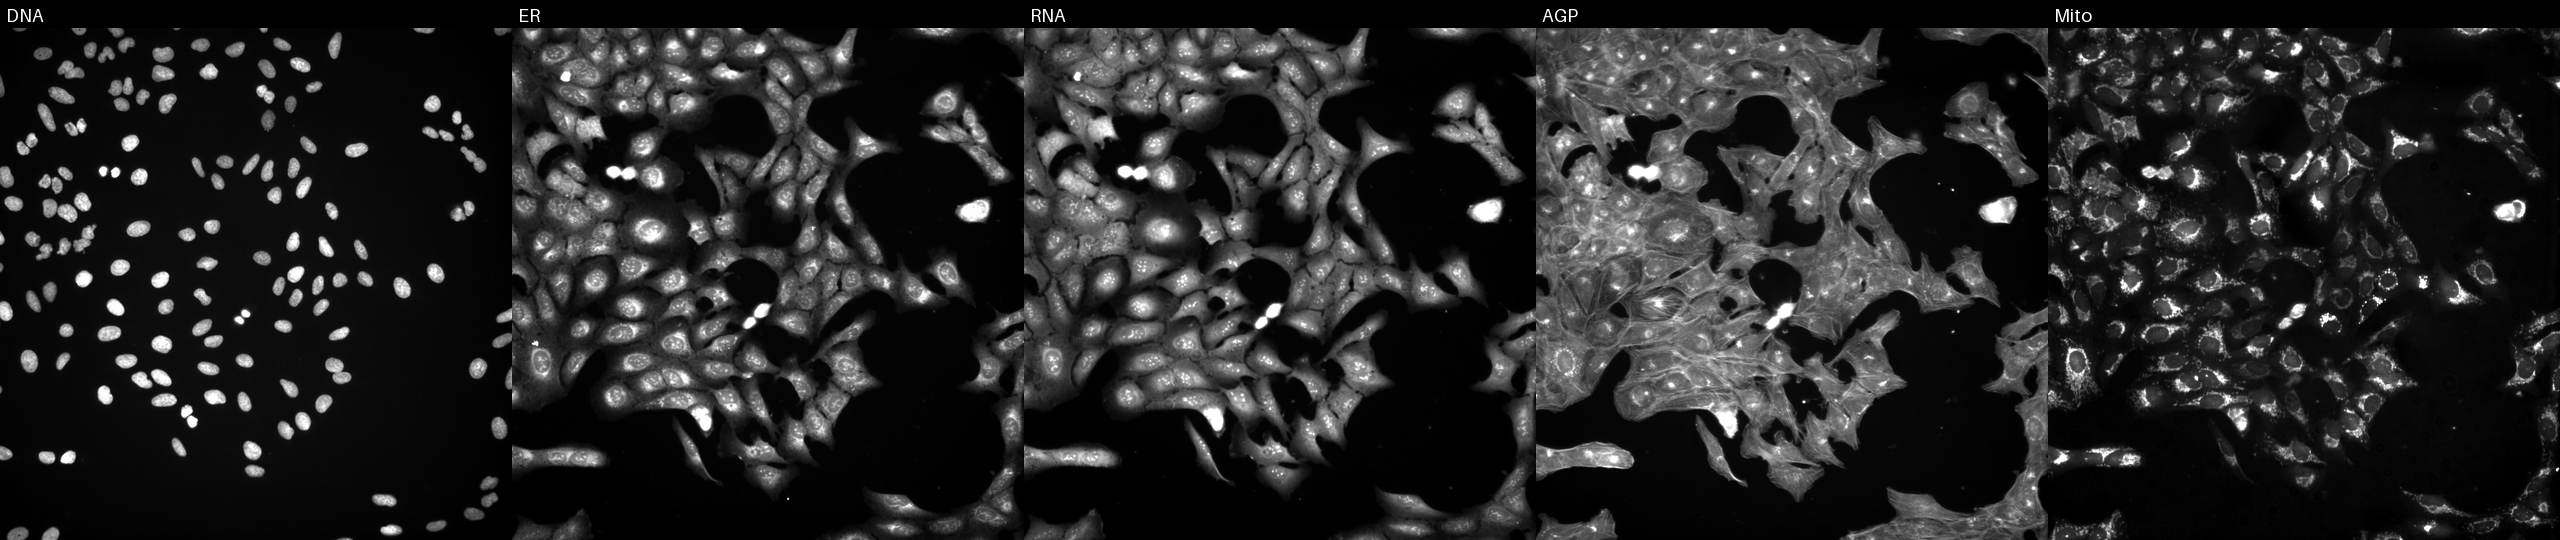
U2OS cells, Cell Painting assay, treated with DMSO vehicle only (negative control) (JUMP id JCP2022_033924). The five panels, left to right, show DNA, ER, RNA, AGP, and Mito. Each panel is percentile-stretched 16-bit fluorescence.